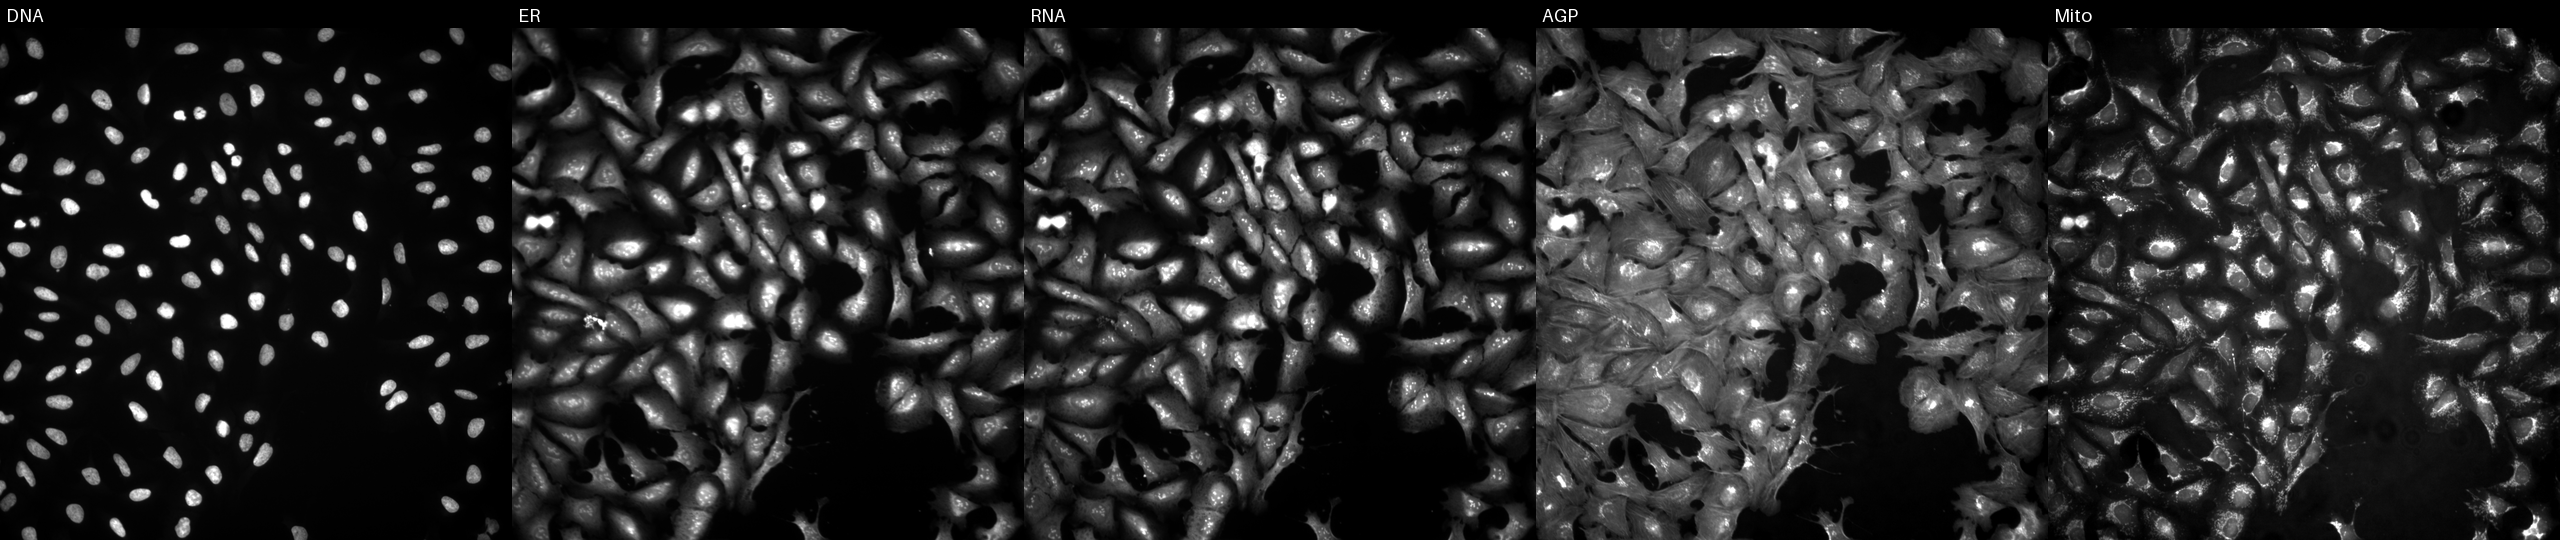
Panels show, left to right, Hoechst 33342, concanavalin A, SYTO 14, phalloidin and WGA, MitoTracker. U2OS osteosarcoma cells expressing HcRed (ORF negative control). Cell Painting assay, JUMP-CP dataset.